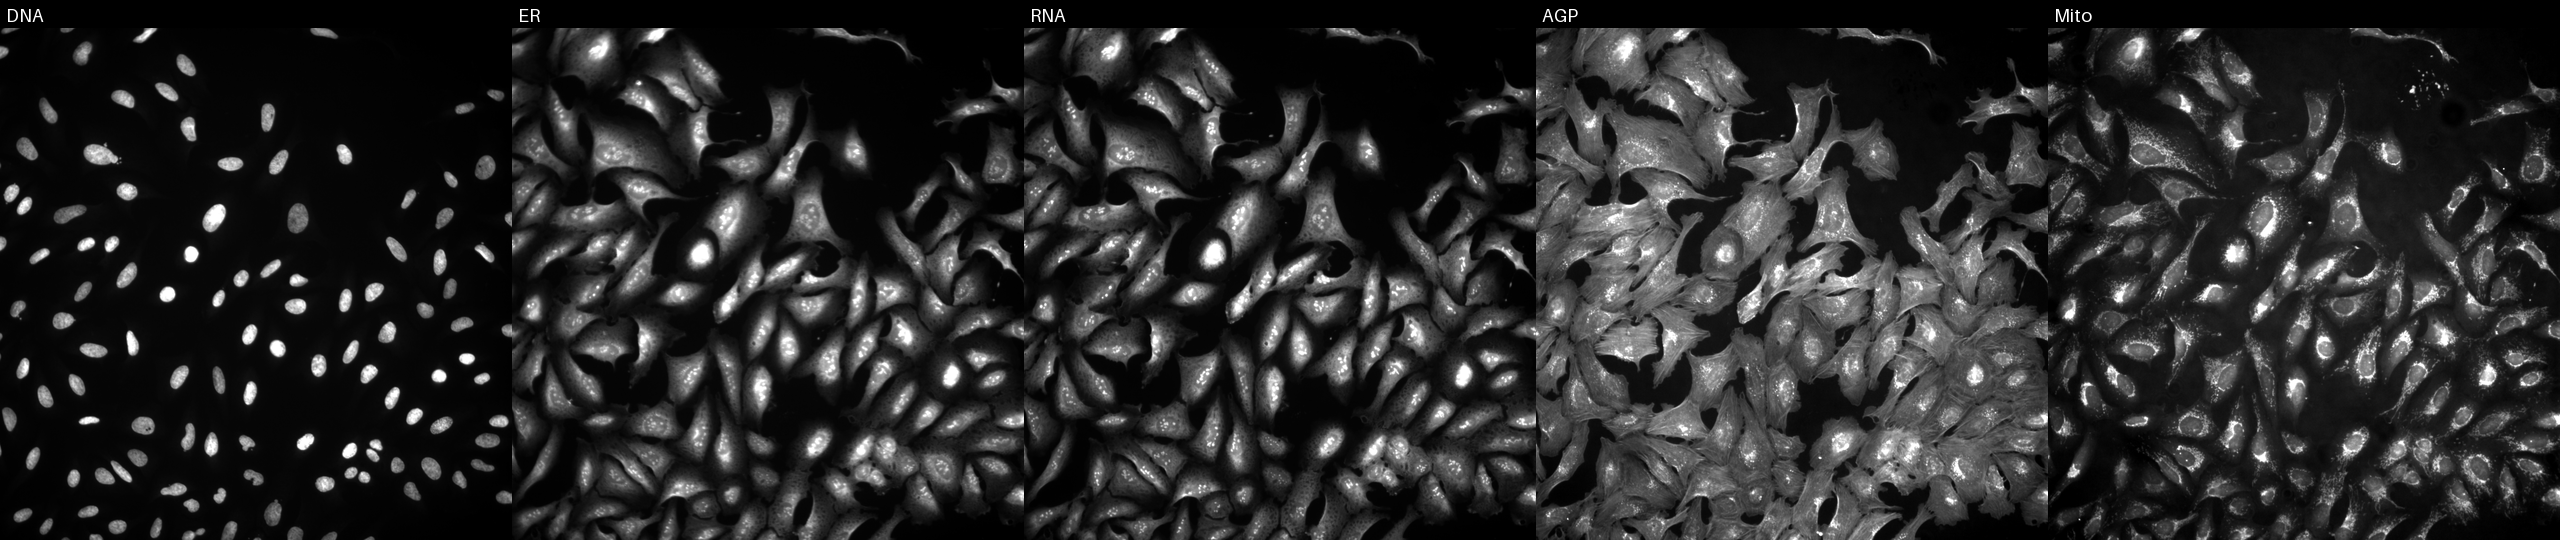
High-content fluorescence microscopy (Cell Painting). Cell line: U2OS. Perturbation: transduced with a failed ORF construct (JUMP BAD CONSTRUCT marker). Panels show, left to right, DNA (nuclei); ER (endoplasmic reticulum); RNA (nucleoli and cytoplasmic RNA); AGP (actin cytoskeleton, Golgi, and plasma membrane); Mito (mitochondria).